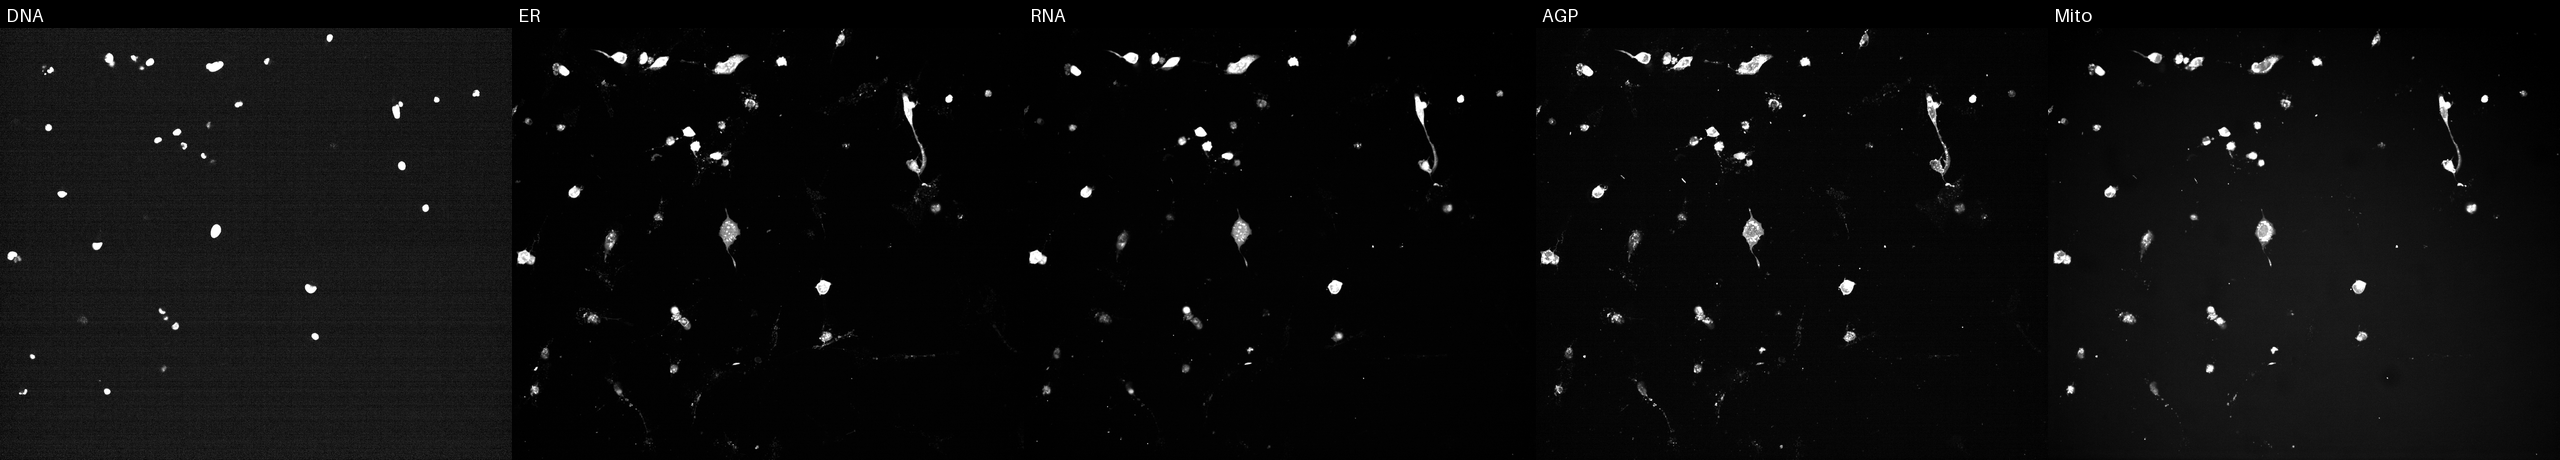
Five-channel Cell Painting image of U2OS cells exposed to a small-molecule compound (InChIKey DPJNKUOXBZSZAI-UHFFFAOYSA-N) (JUMP id JCP2022_017377). The five panels, left to right, show DNA, ER, RNA, AGP, and Mito.